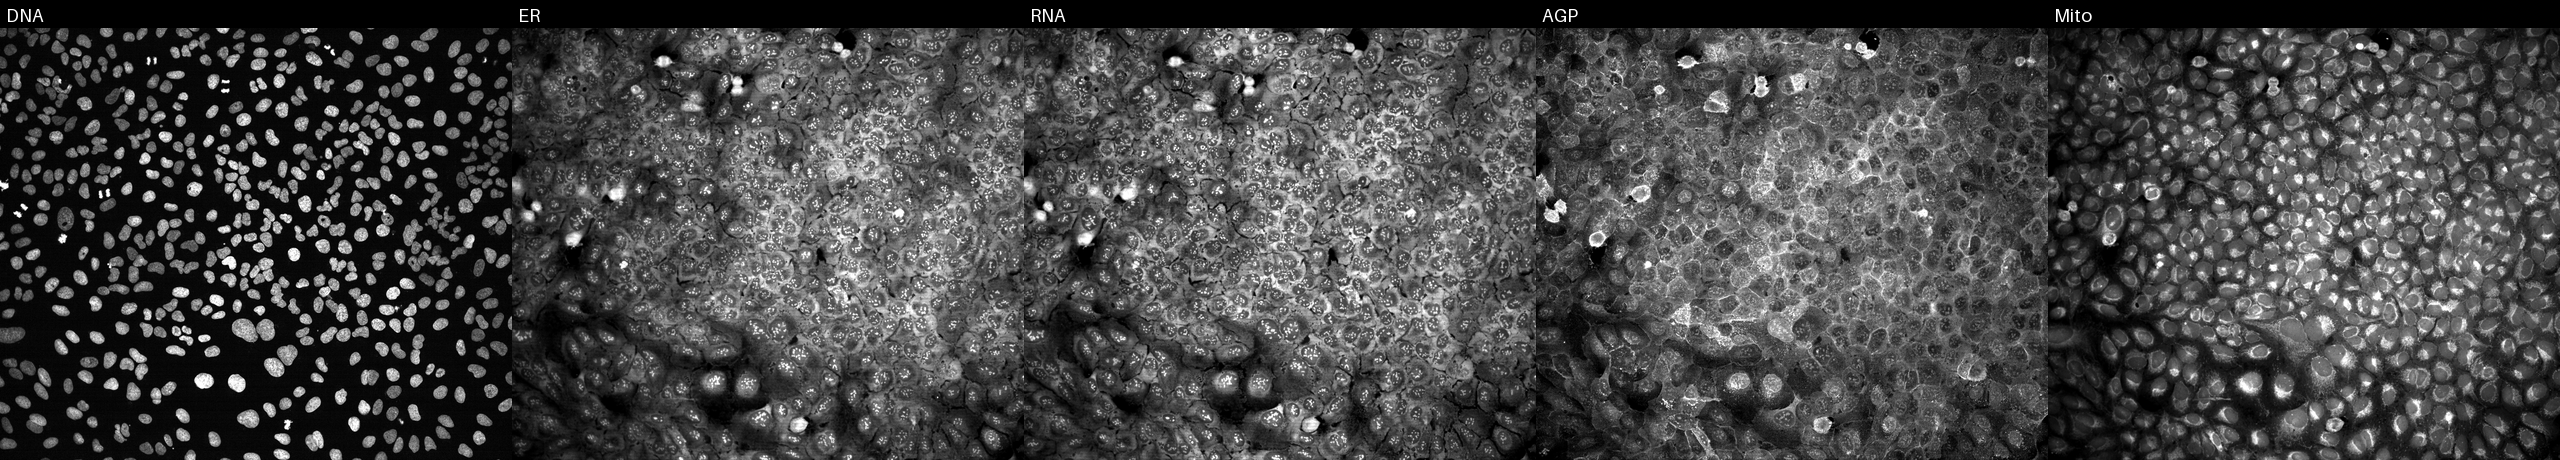
JUMP Cell Painting — CRISPR plate. U2OS cells with a non-targeting CRISPR guide (negative control) (JUMP id JCP2022_800002). Channels (left→right): DNA (nuclei); ER (endoplasmic reticulum); RNA (nucleoli and cytoplasmic RNA); AGP (actin cytoskeleton, Golgi, and plasma membrane); Mito (mitochondria). Source 13, plate CP-CC9-R5-01, well C23.